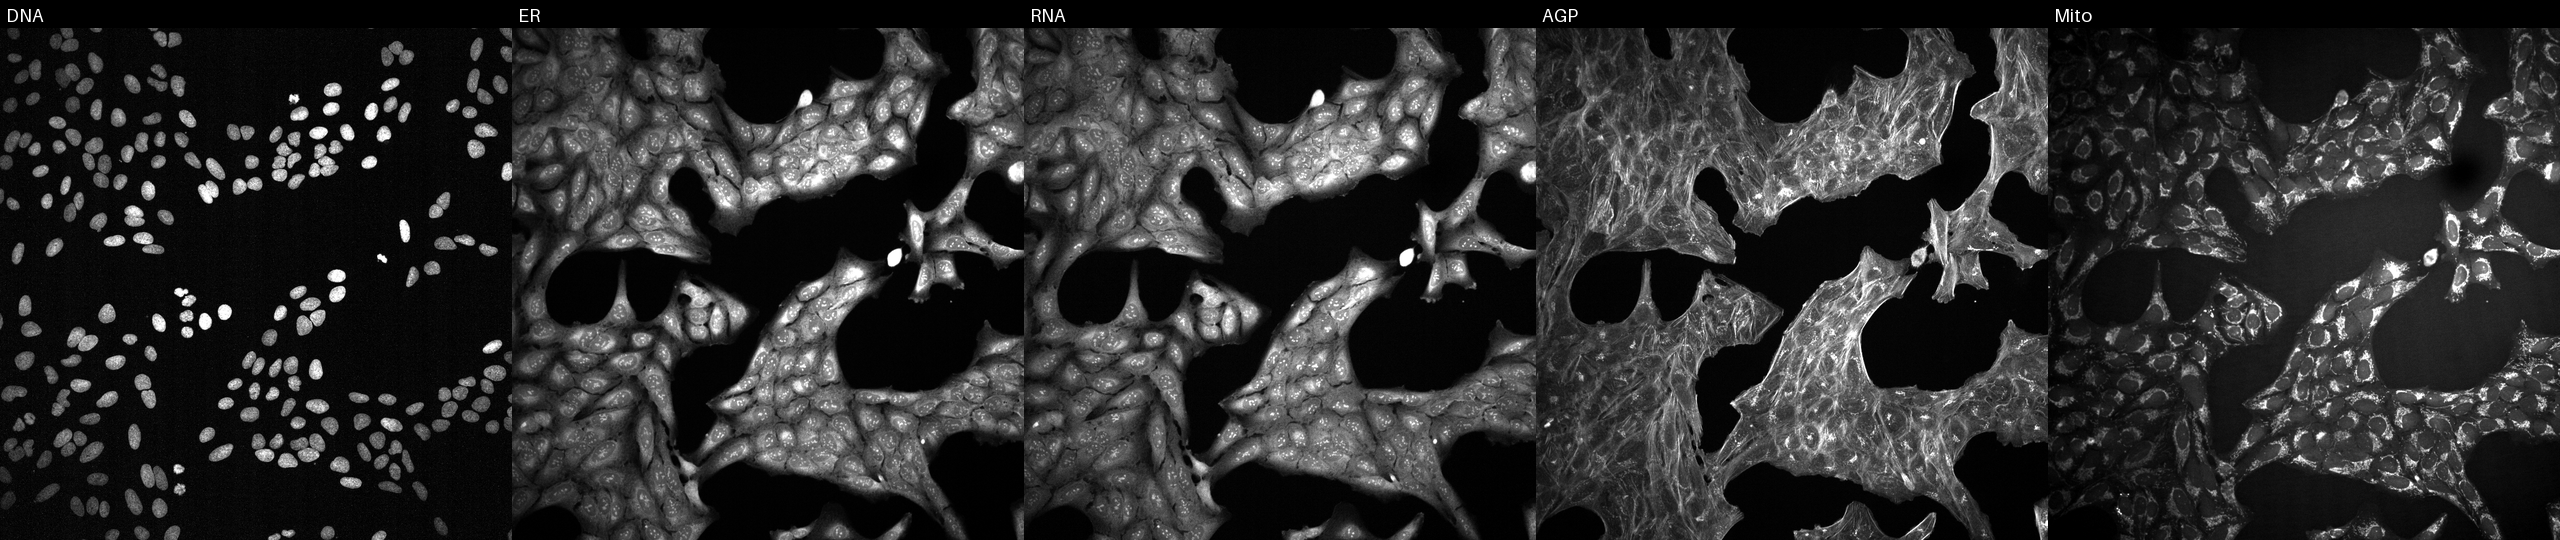
High-content fluorescence microscopy (Cell Painting). Cell line: U2OS. Perturbation: treated with dexamethasone (positive-control compound) (JUMP id JCP2022_025848). From left to right: Hoechst 33342, concanavalin A, SYTO 14, phalloidin and WGA, MitoTracker. Source 2, plate 1053599503, well H24.